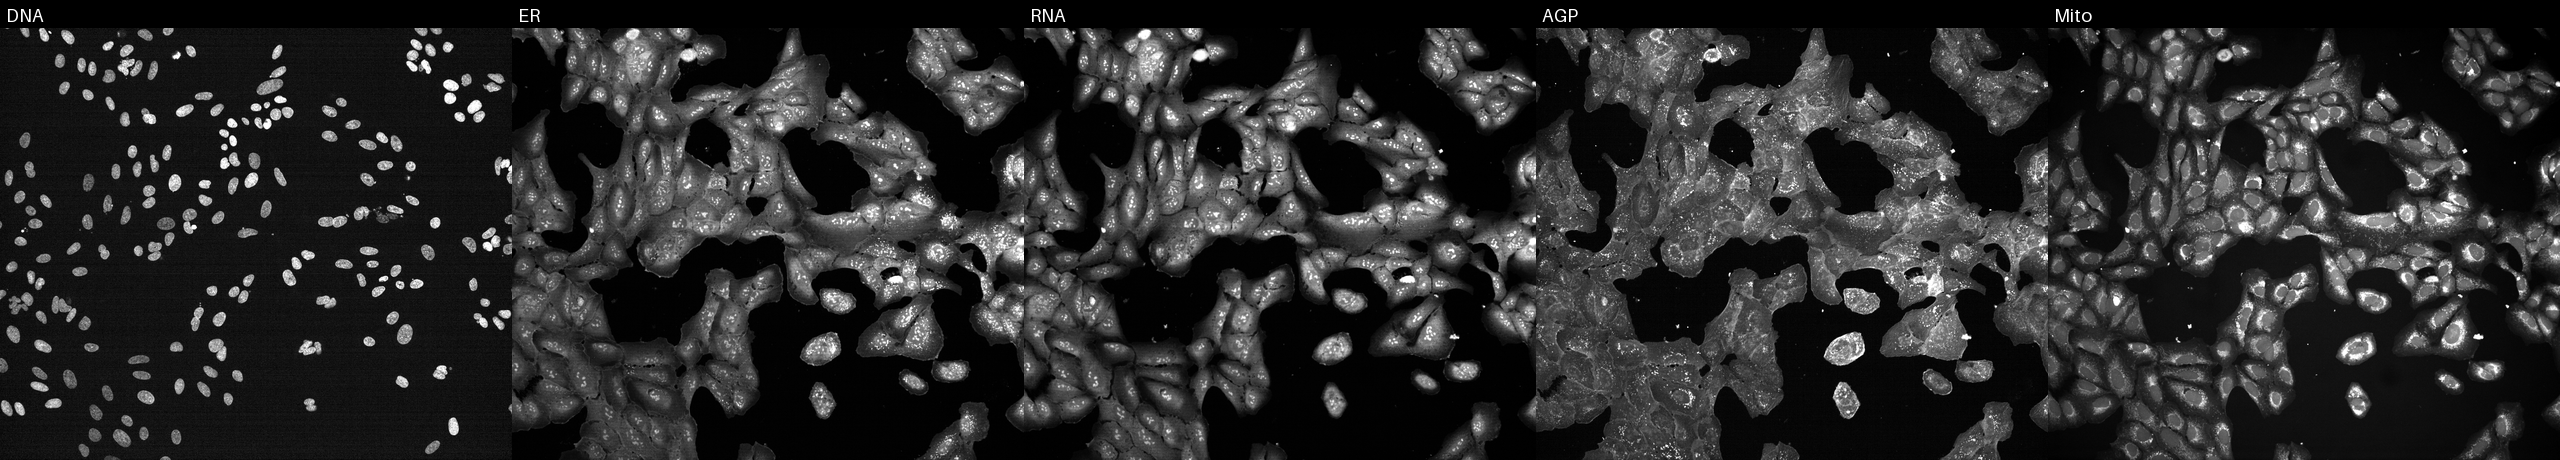
This image strip shows the five Cell Painting channels for a single field of U2OS cells treated with a small-molecule compound. Panels show, left to right, Hoechst 33342, concanavalin A, SYTO 14, phalloidin and WGA, MitoTracker.